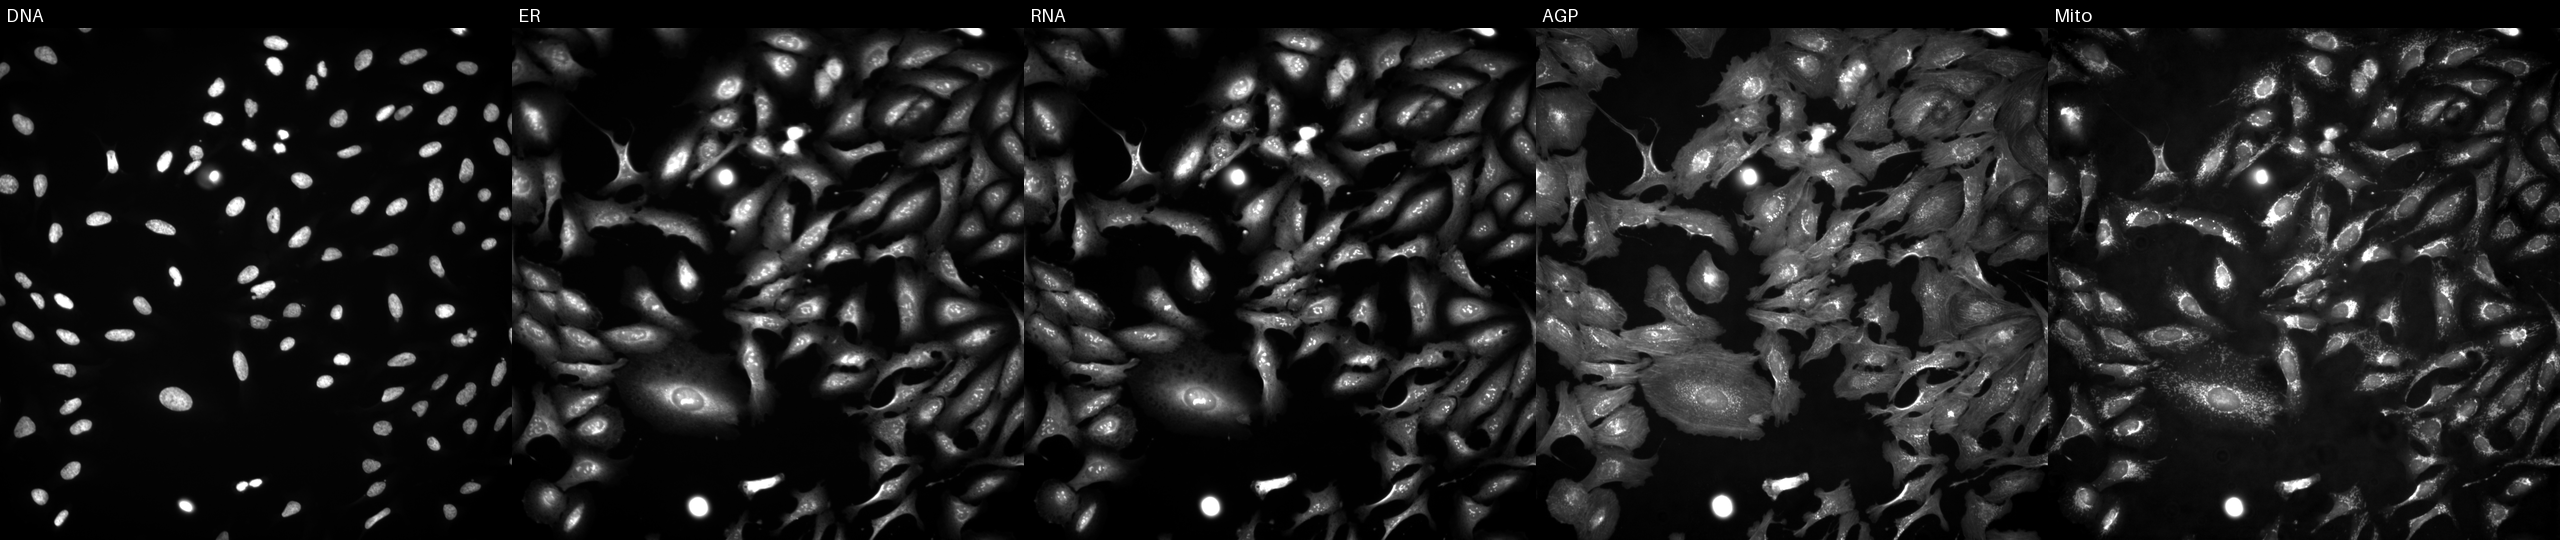
This image strip shows the five Cell Painting channels for a single field of U2OS cells with CDKL4 overexpressed (ORF). The five panels, left to right, show Hoechst 33342, concanavalin A, SYTO 14, phalloidin and WGA, MitoTracker.